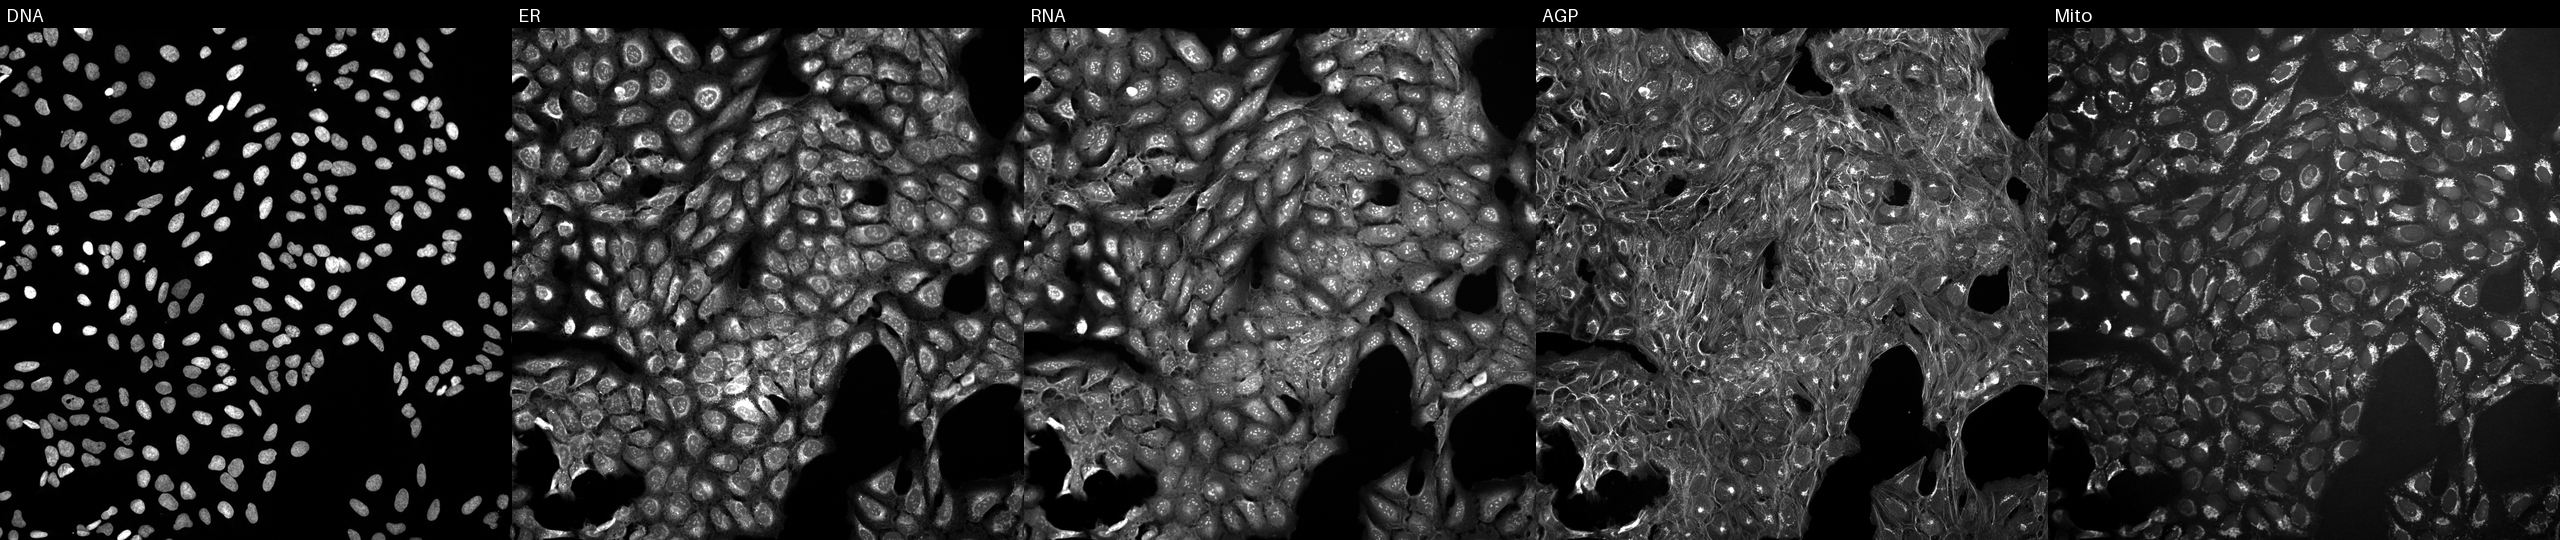
U2OS cells, Cell Painting assay, exposed to a small-molecule compound (InChIKey BBPSWKQNUKZXFC-UHFFFAOYSA-N) (JUMP id JCP2022_005254). The five panels, left to right, show DNA (nuclei); ER (endoplasmic reticulum); RNA (nucleoli and cytoplasmic RNA); AGP (actin cytoskeleton, Golgi, and plasma membrane); Mito (mitochondria). Each panel is percentile-stretched 16-bit fluorescence.